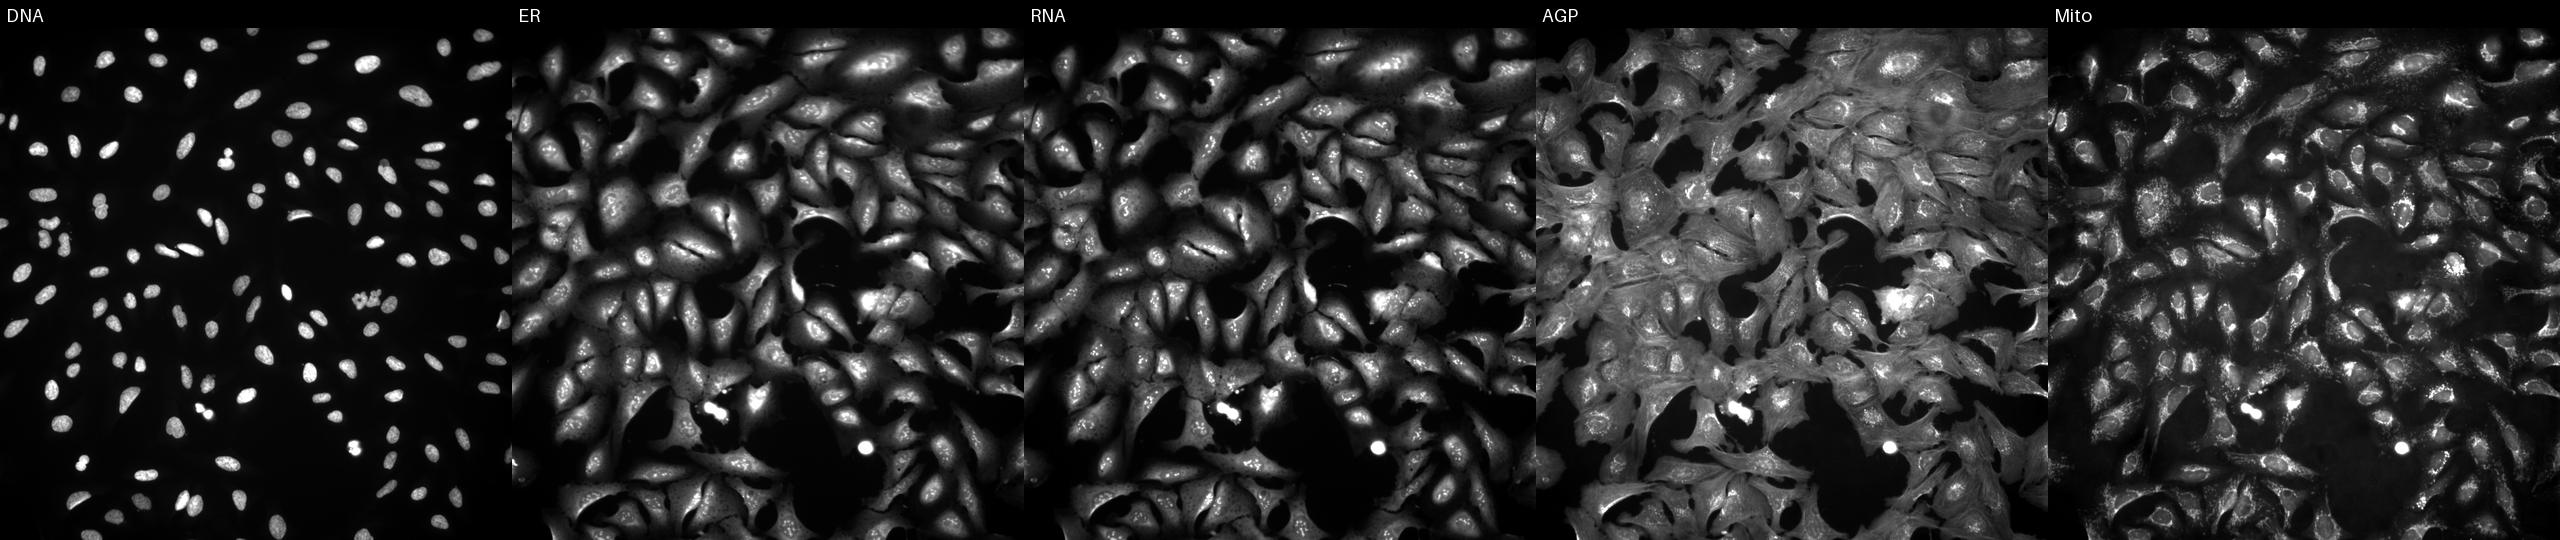
JUMP Cell Painting — ORF plate. U2OS cells transduced with an ORF construct for TNK2. From left to right: DNA (nuclei); ER (endoplasmic reticulum); RNA (nucleoli and cytoplasmic RNA); AGP (actin cytoskeleton, Golgi, and plasma membrane); Mito (mitochondria).